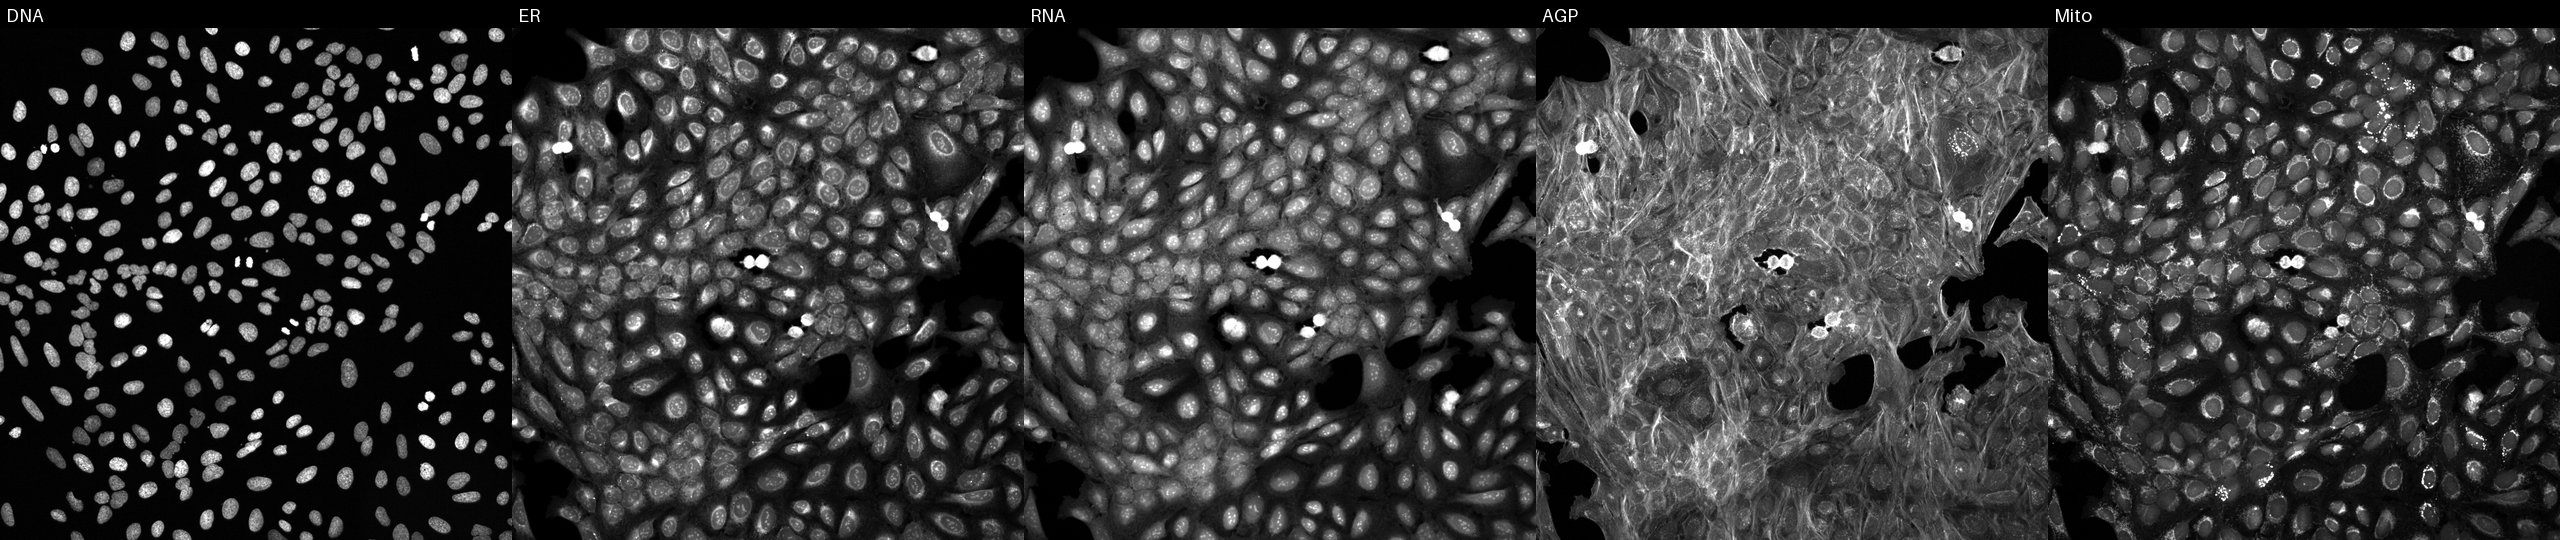
JUMP Cell Painting — TARGET2 plate. U2OS cells exposed to a small-molecule compound (InChIKey VHOGYURTWQBHIL-UHFFFAOYSA-N). Panels show, left to right, DNA, ER, RNA, AGP, and Mito. Source 6, plate 110000294901, well N10.